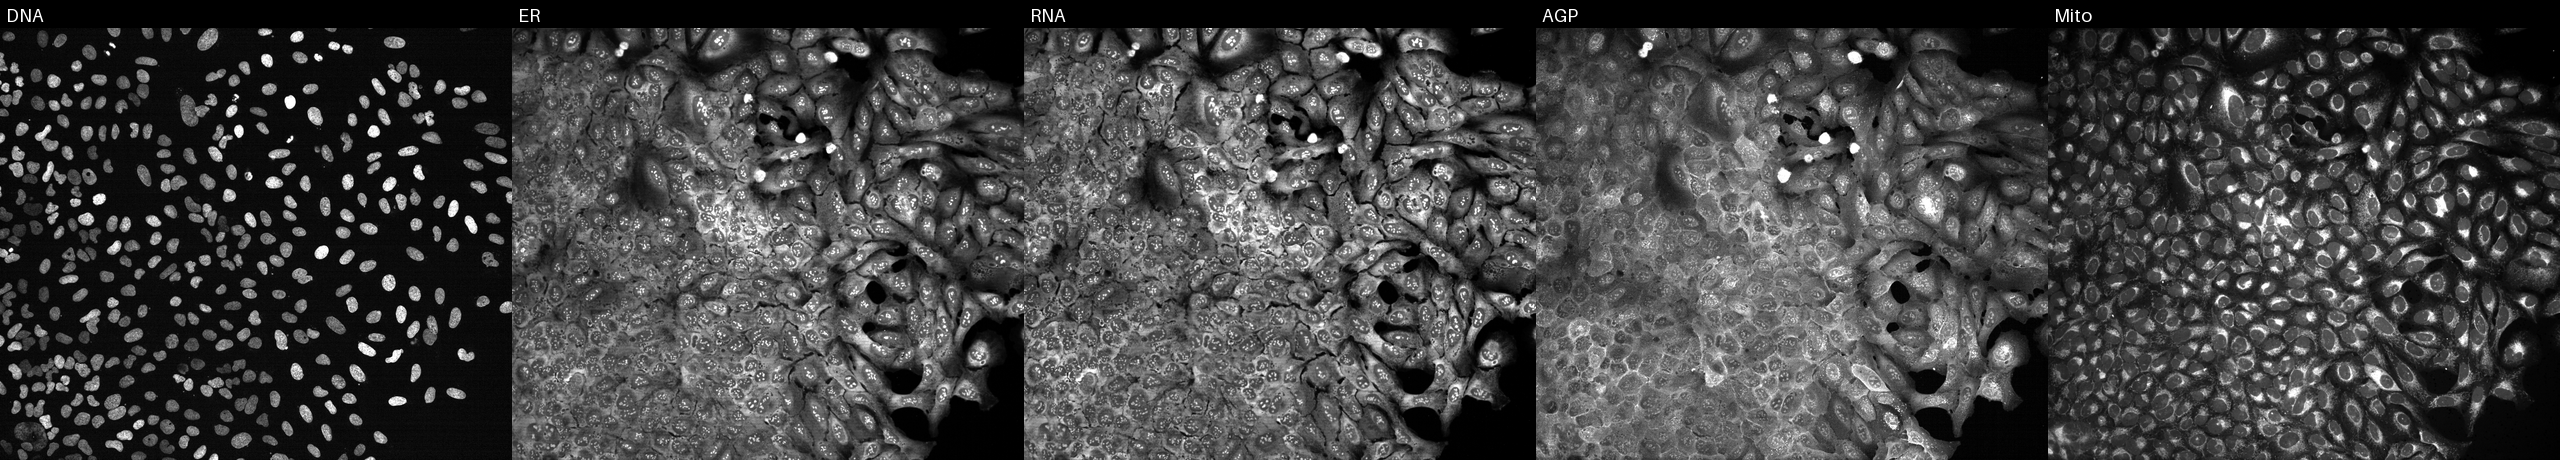
High-content fluorescence microscopy (Cell Painting). Cell line: U2OS. Perturbation: with LIPC knocked out by CRISPR (JUMP id JCP2022_803846). Channels (left→right): Hoechst 33342, concanavalin A, SYTO 14, phalloidin and WGA, MitoTracker. Source 13, plate CP-CC9-R4-04, well G07.